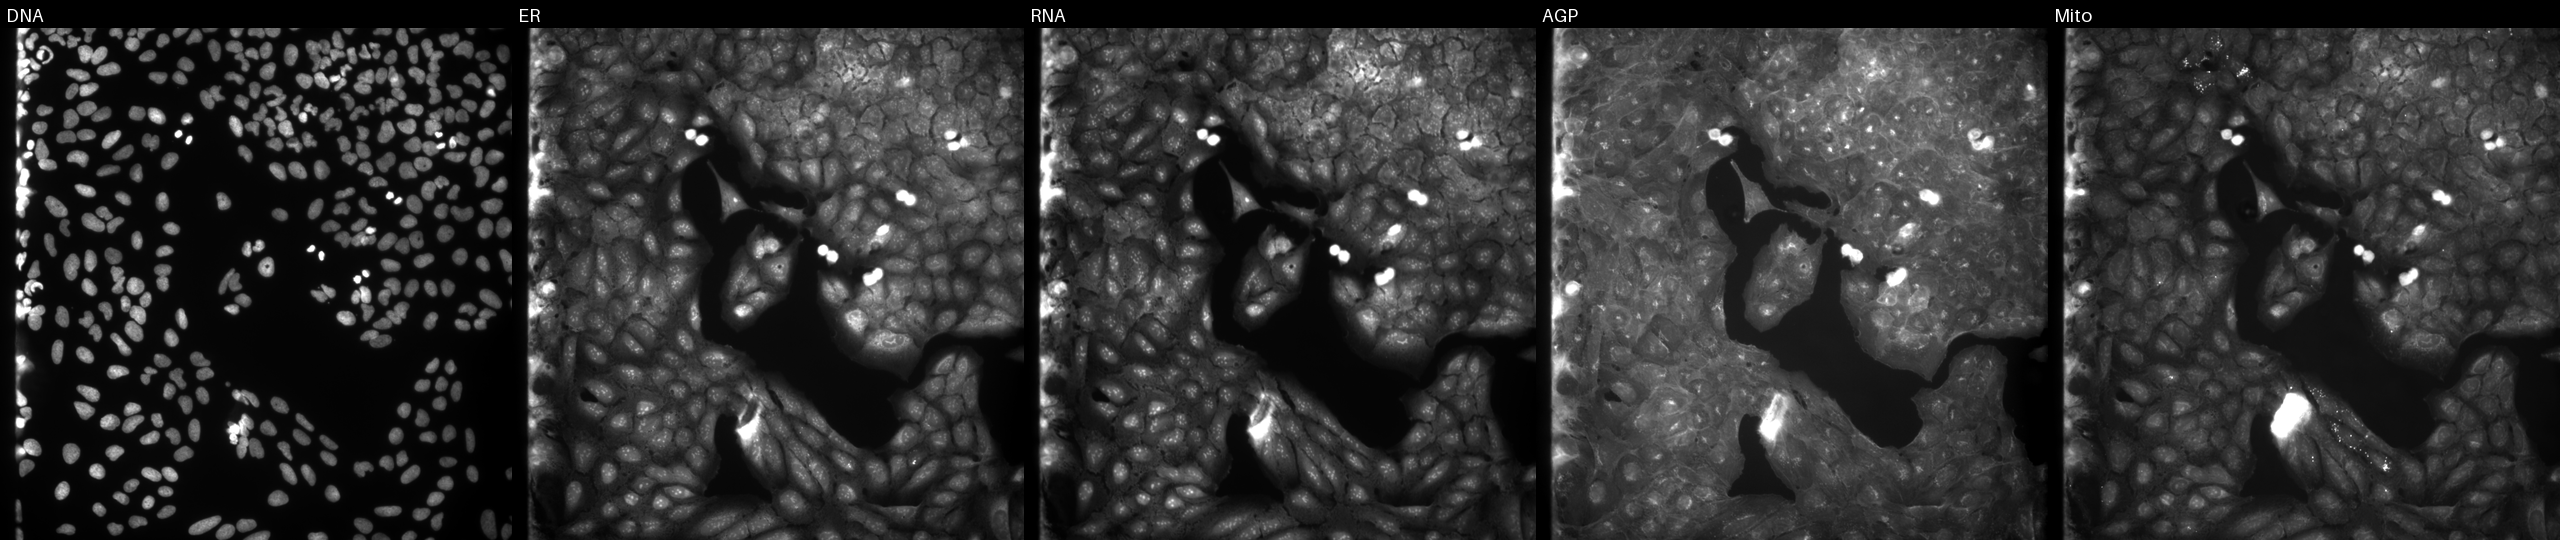
From left to right: DNA (nuclei); ER (endoplasmic reticulum); RNA (nucleoli and cytoplasmic RNA); AGP (actin cytoskeleton, Golgi, and plasma membrane); Mito (mitochondria). U2OS osteosarcoma cells treated with a small-molecule compound (InChIKey KQCQEDQQQAKBDX-UHFFFAOYSA-N). Cell Painting assay, JUMP-CP dataset.